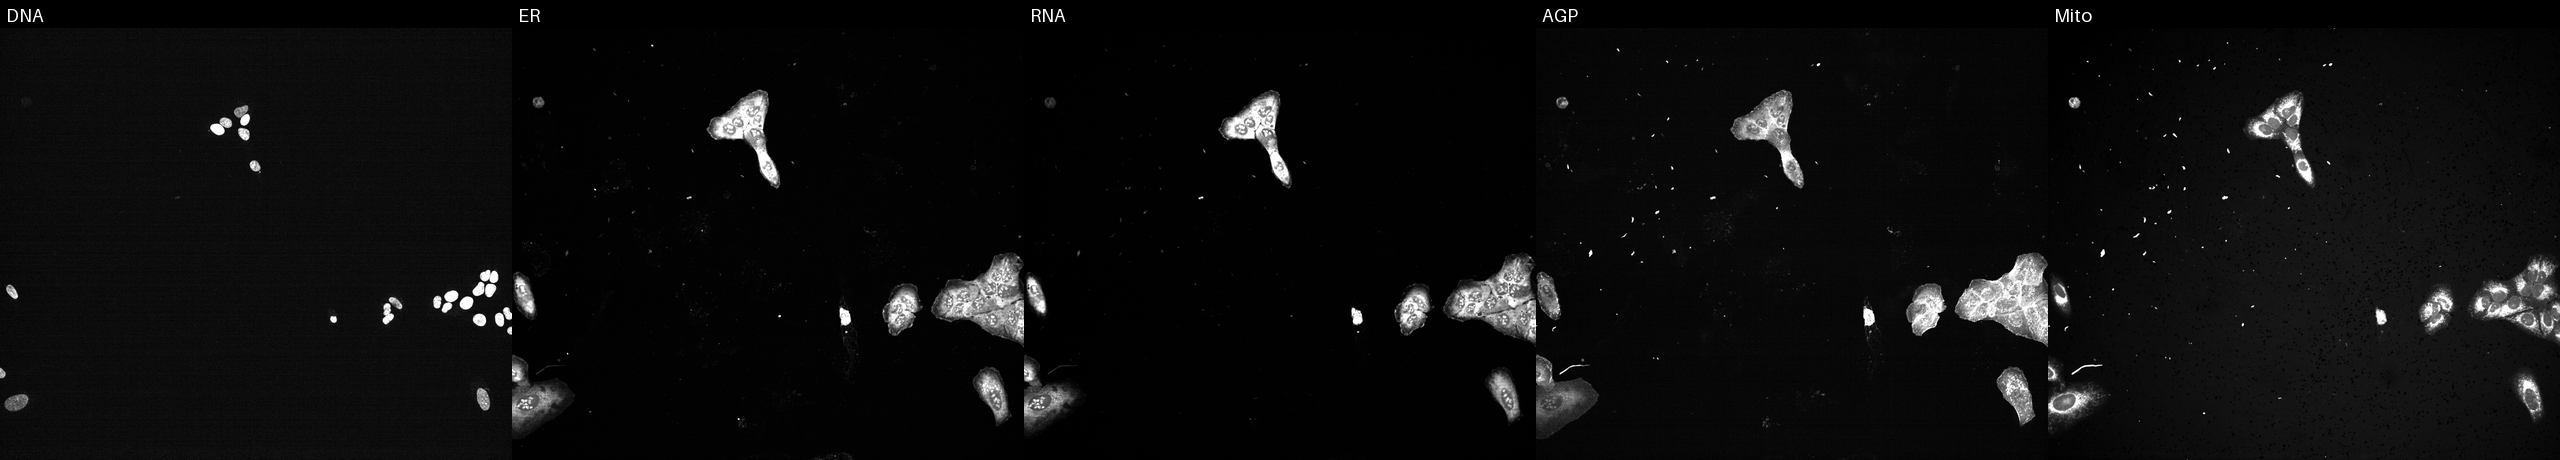
JUMP Cell Painting — CRISPR plate. U2OS cells with PLK1 knocked out by CRISPR (positive control). Panels show, left to right, DNA, ER, RNA, AGP, and Mito.